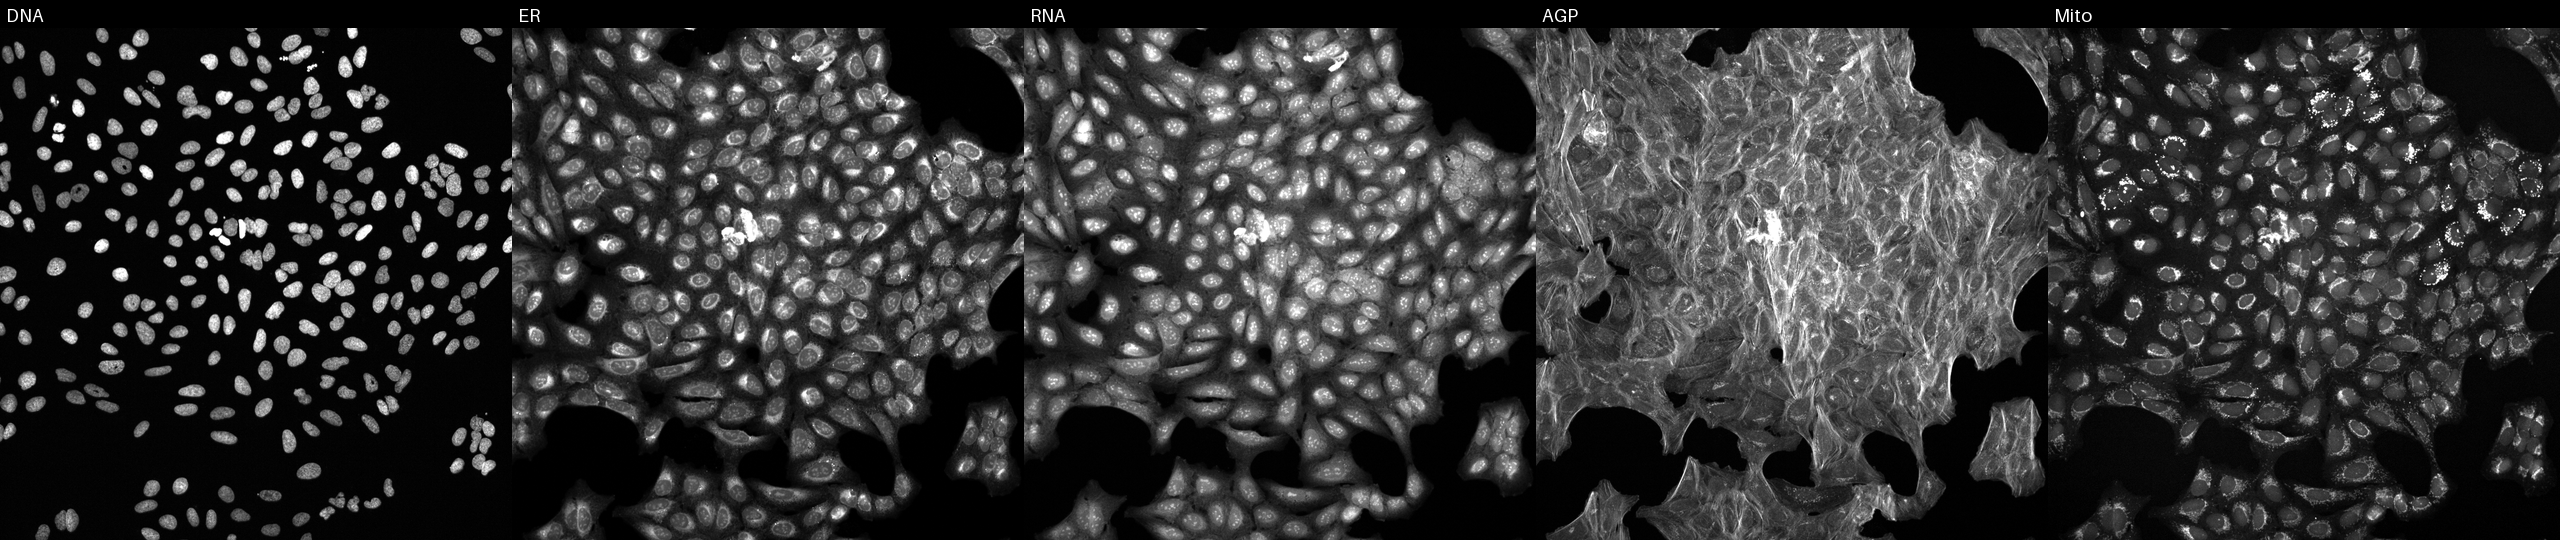
Five-channel Cell Painting image of U2OS cells treated with a small-molecule compound (InChIKey LMWTVJSXZXVMHE-UHFFFAOYSA-N) [SMILES: CCc1ccc(-n2c(=O)c3cccnc3n2CC(=O)N(CC)c2cccc(C)c2)cc1]. From left to right: Hoechst 33342, concanavalin A, SYTO 14, phalloidin and WGA, MitoTracker.